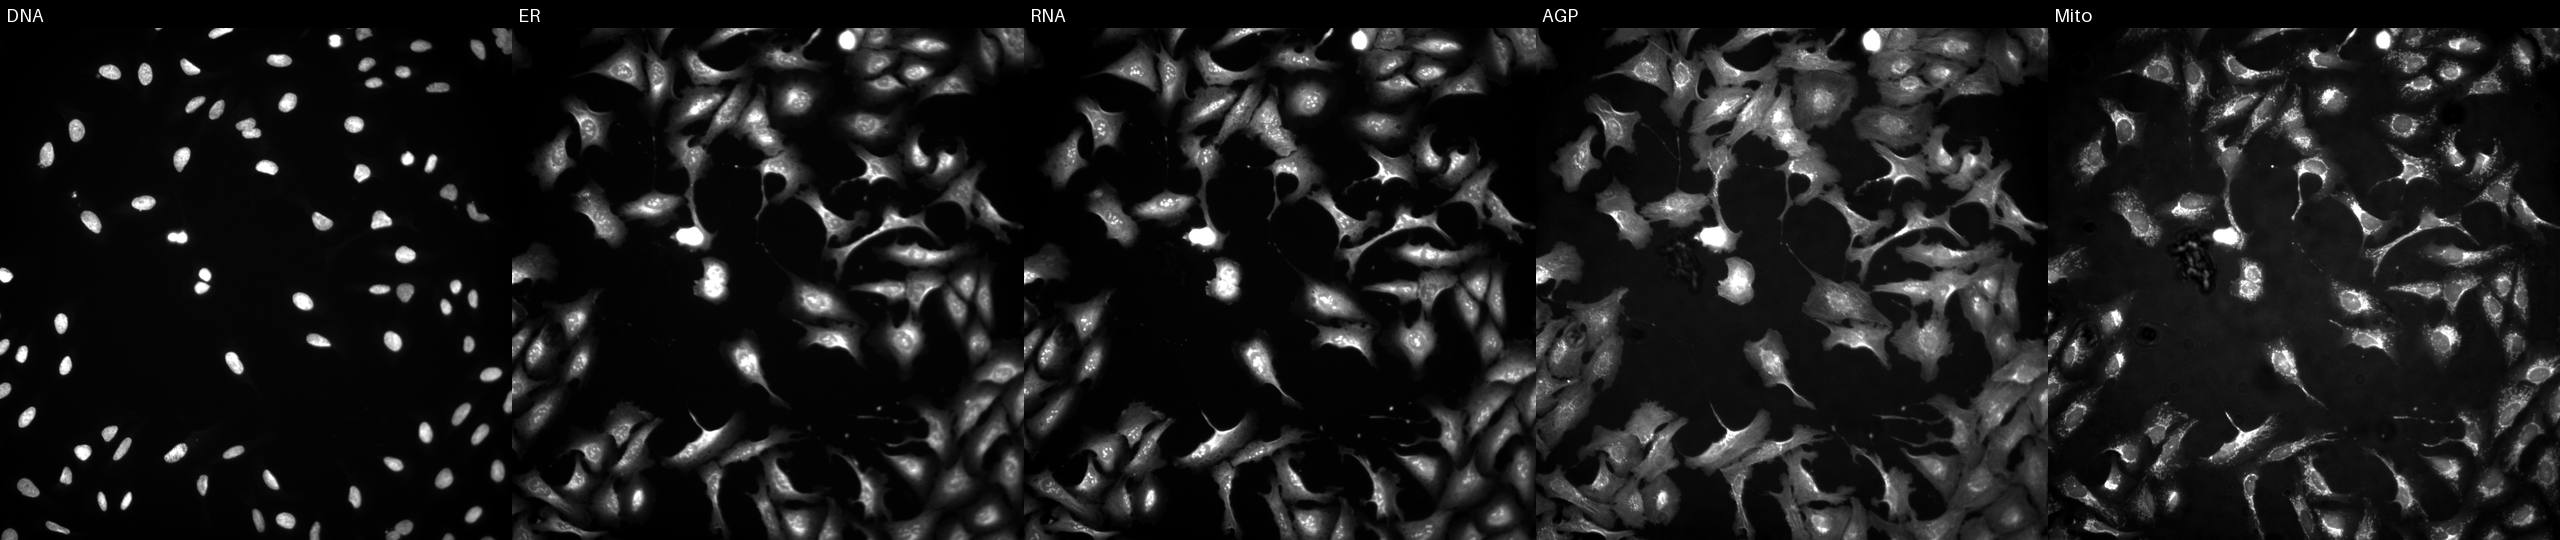
High-content fluorescence microscopy (Cell Painting). Cell line: U2OS. Perturbation: untreated (empty-well control) (JUMP id JCP2022_999999). From left to right: DNA (nuclei); ER (endoplasmic reticulum); RNA (nucleoli and cytoplasmic RNA); AGP (actin cytoskeleton, Golgi, and plasma membrane); Mito (mitochondria).